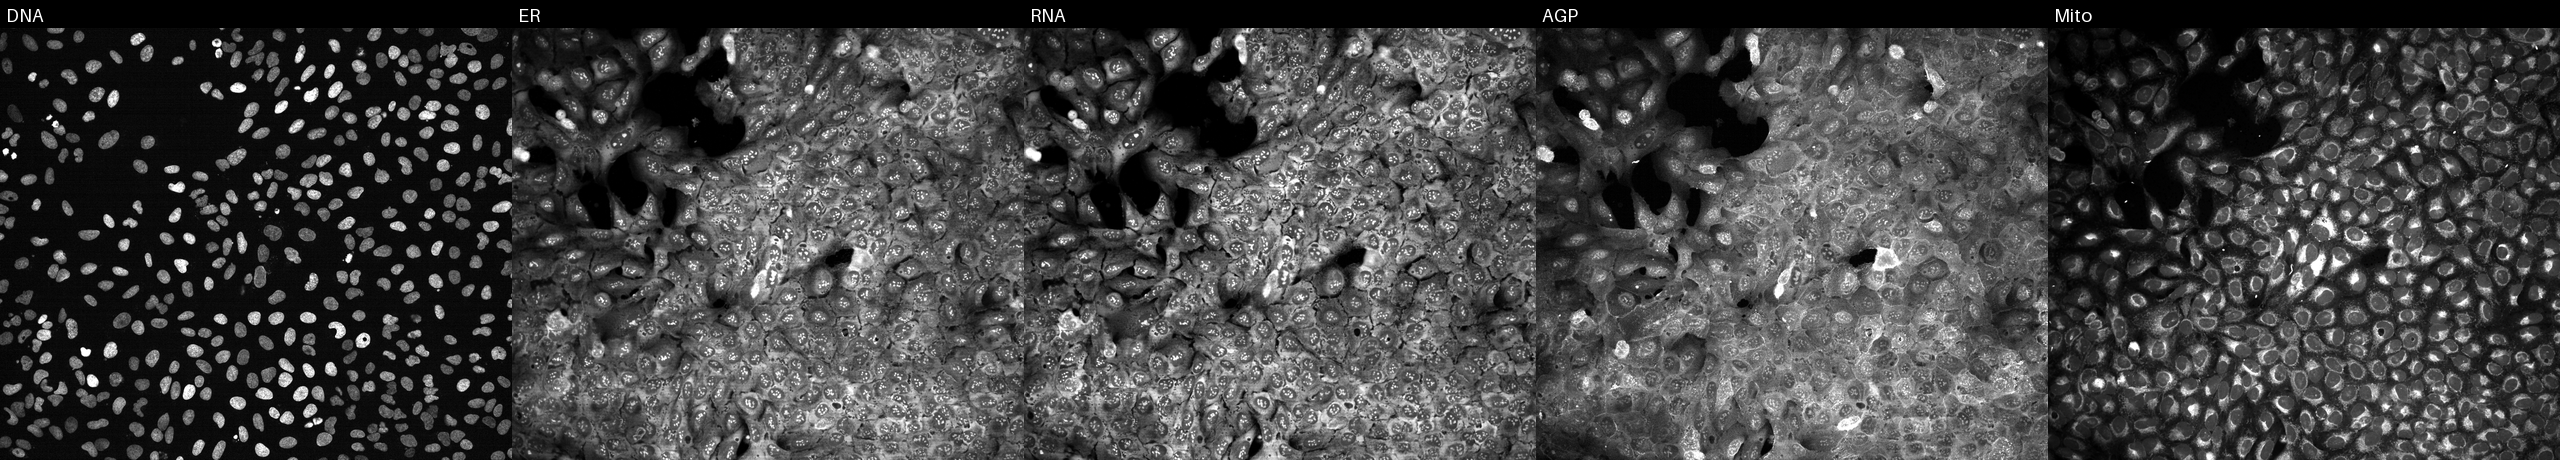
This image strip shows the five Cell Painting channels for a single field of U2OS cells with GSTM3 knocked out by CRISPR. From left to right: DNA (nuclei); ER (endoplasmic reticulum); RNA (nucleoli and cytoplasmic RNA); AGP (actin cytoskeleton, Golgi, and plasma membrane); Mito (mitochondria). Source 13, plate CP-CC9-R4-04, well H17.